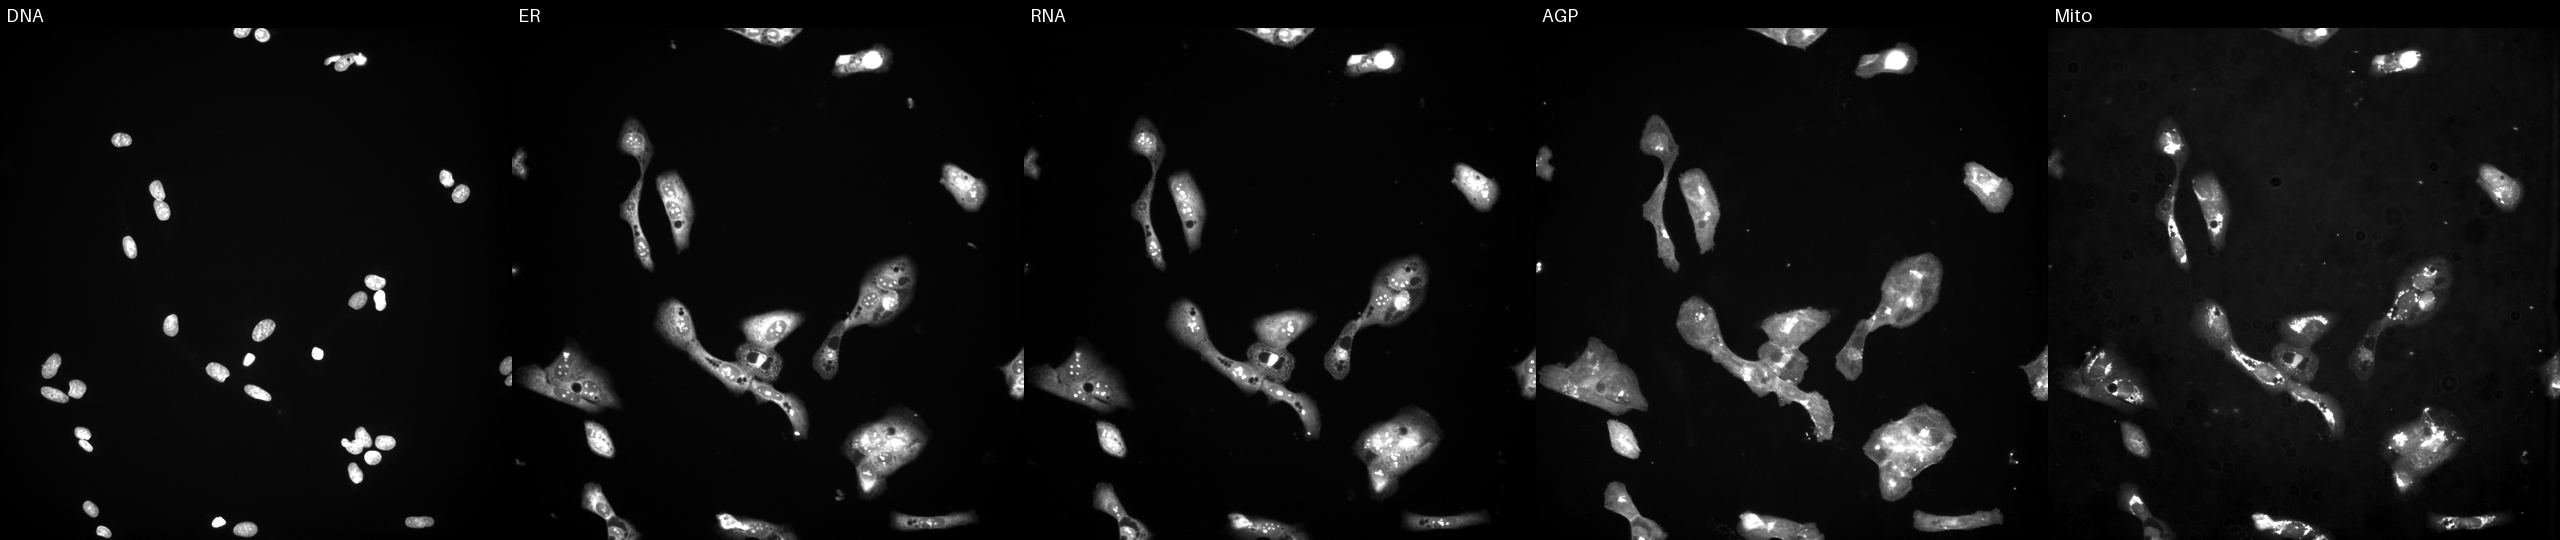
Five-channel Cell Painting image of U2OS cells perturbed with a small-molecule compound (InChIKey MNYJJHBAEYKXEG-UHFFFAOYSA-N) (JUMP id JCP2022_055397). Panels show, left to right, Hoechst 33342, concanavalin A, SYTO 14, phalloidin and WGA, MitoTracker. Source 3, plate JCPQC052, well B22.